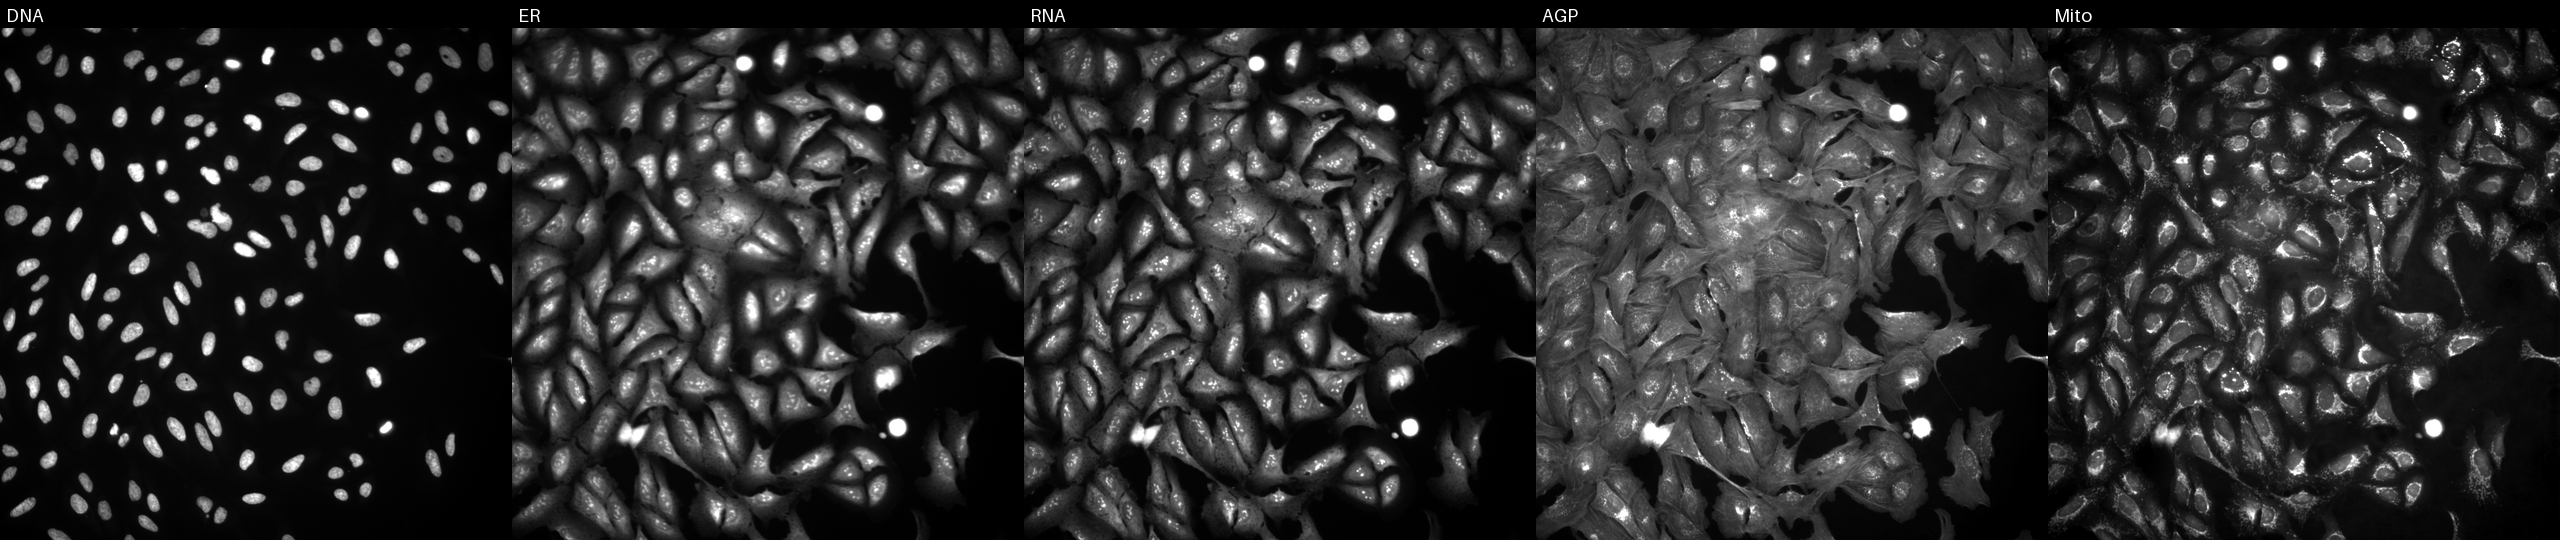
Five-channel Cell Painting image of U2OS cells with AFP overexpressed (ORF) (JUMP id JCP2022_900032). From left to right: Hoechst 33342, concanavalin A, SYTO 14, phalloidin and WGA, MitoTracker.